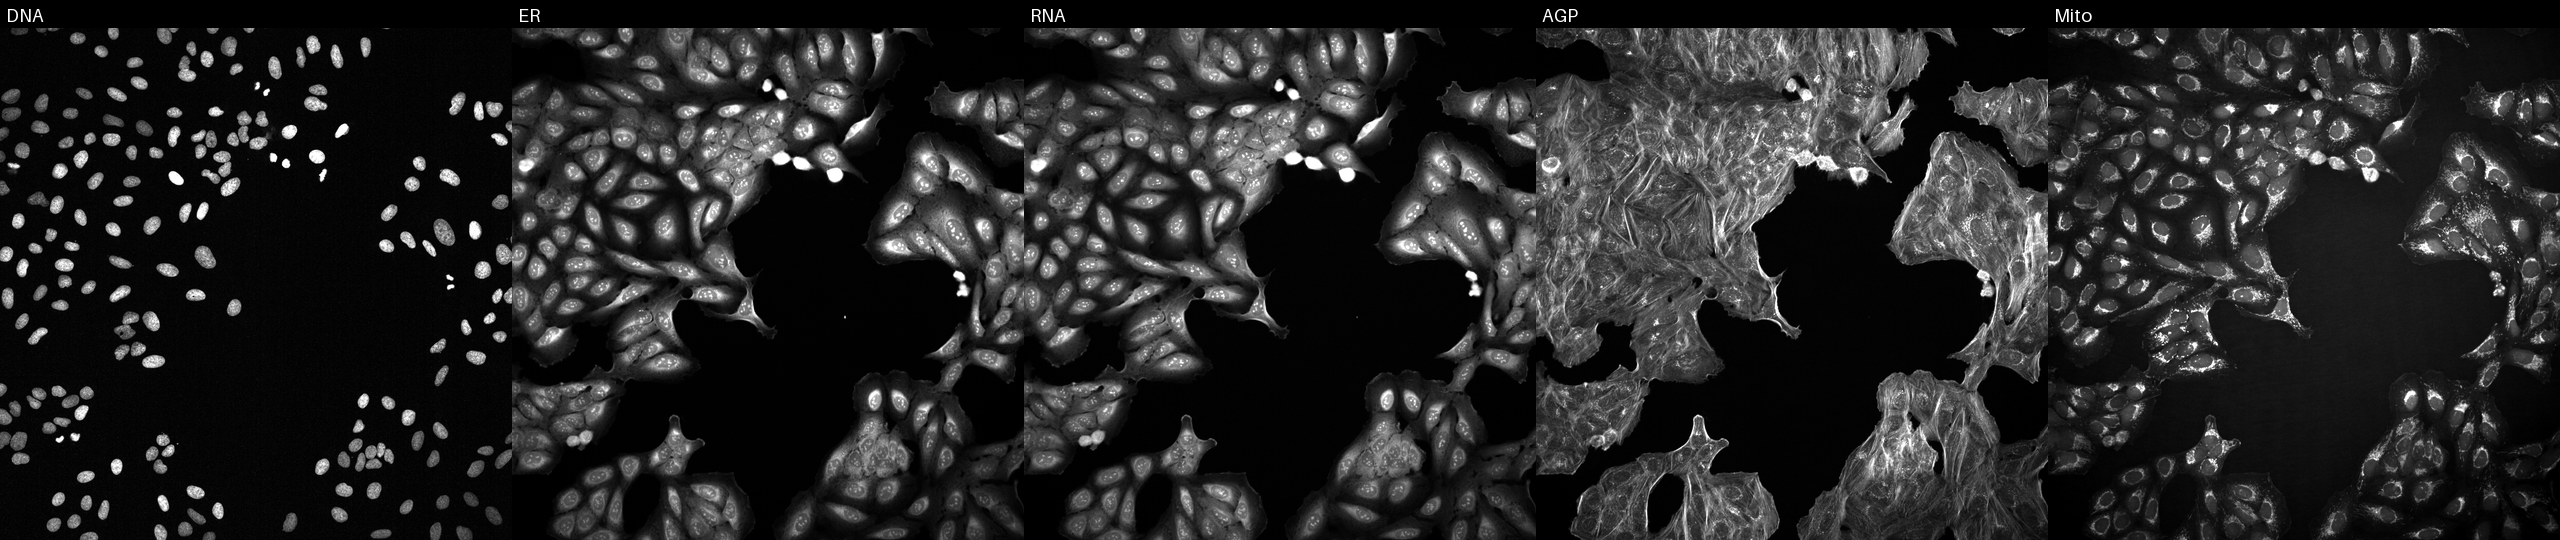
High-content fluorescence microscopy (Cell Painting). Cell line: U2OS. Perturbation: with an unidentified perturbation (not annotated in JUMP metadata). The five panels, left to right, show Hoechst 33342, concanavalin A, SYTO 14, phalloidin and WGA, MitoTracker. Source 2, plate 1053601763, well J16.